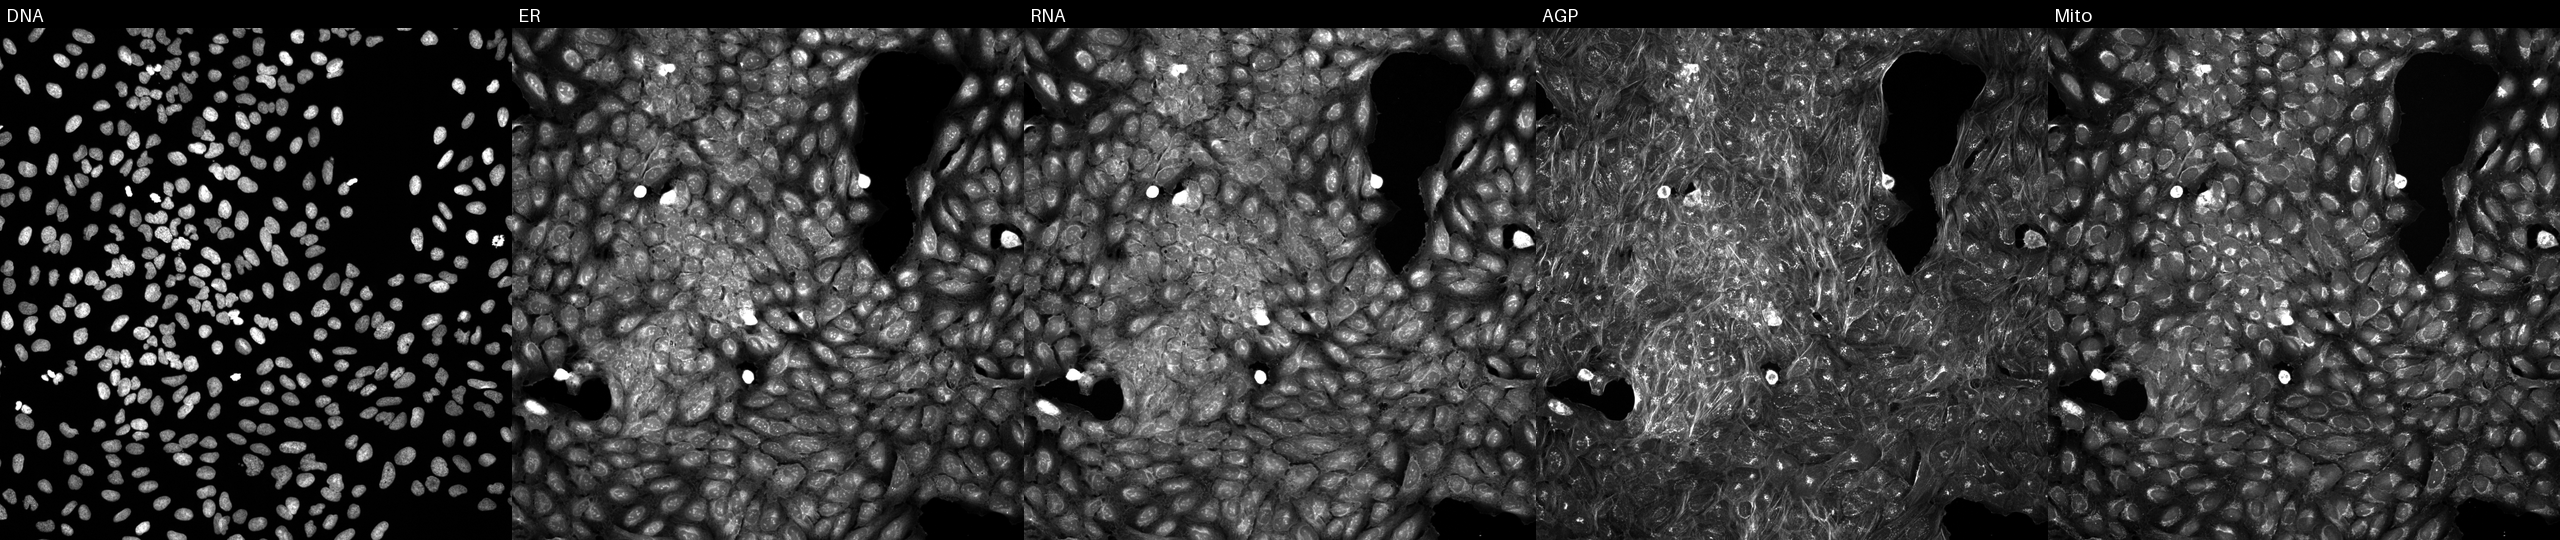
JUMP Cell Painting — COMPOUND plate. U2OS cells perturbed with a small-molecule compound (InChIKey FDXDTXHXYVDWMW-UHFFFAOYSA-N). From left to right: DNA, ER, RNA, AGP, and Mito.